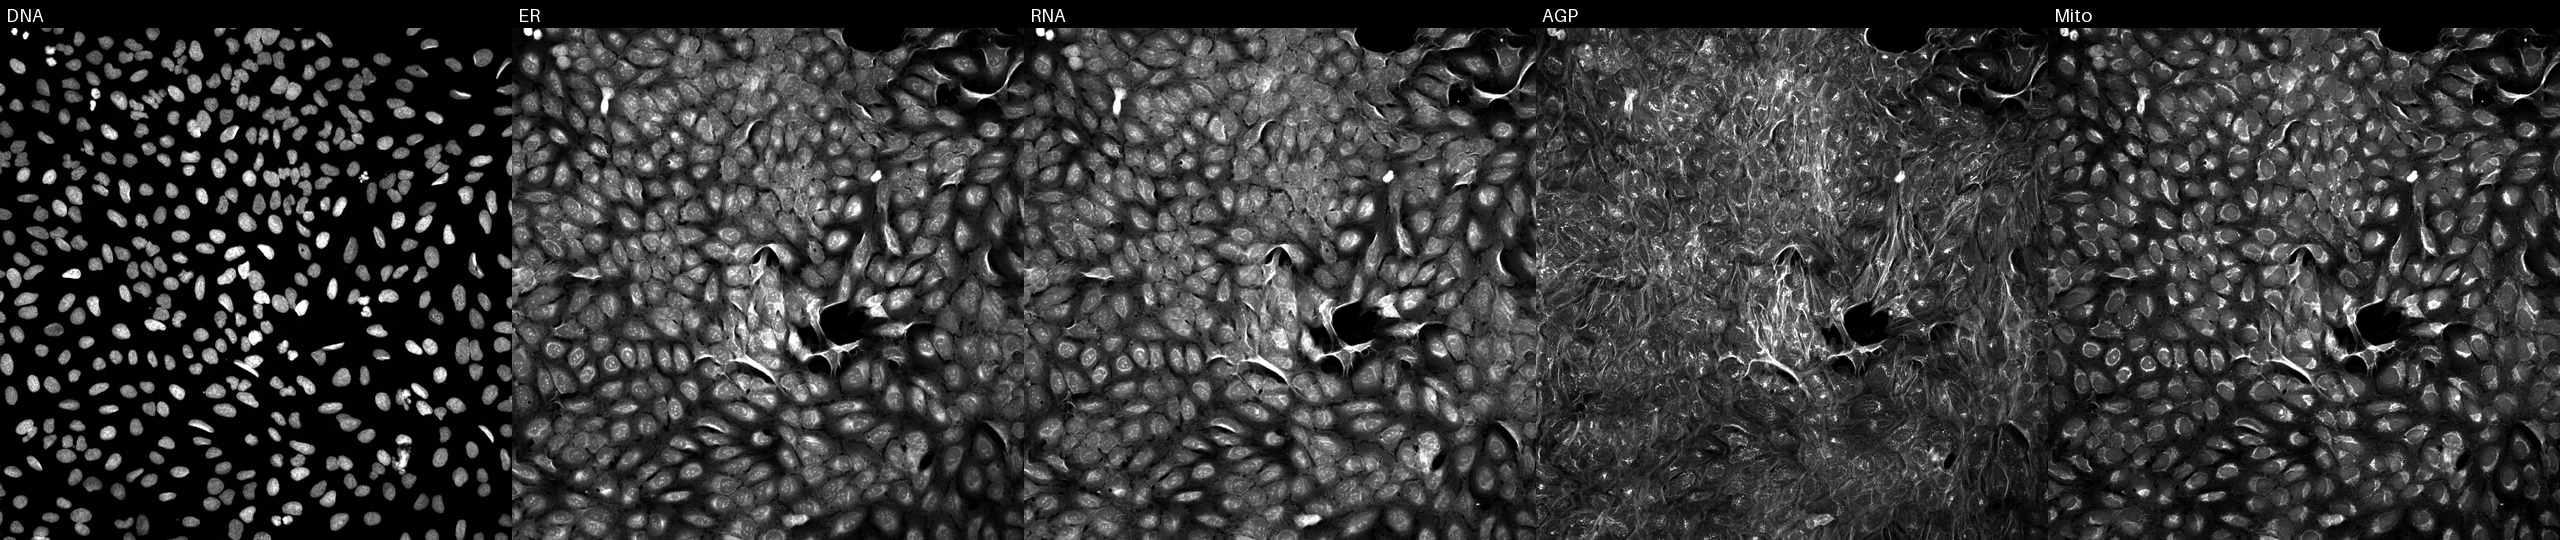
This image strip shows the five Cell Painting channels for a single field of U2OS cells exposed to DMSO alone as a negative control. Channels (left→right): DNA, ER, RNA, AGP, and Mito.